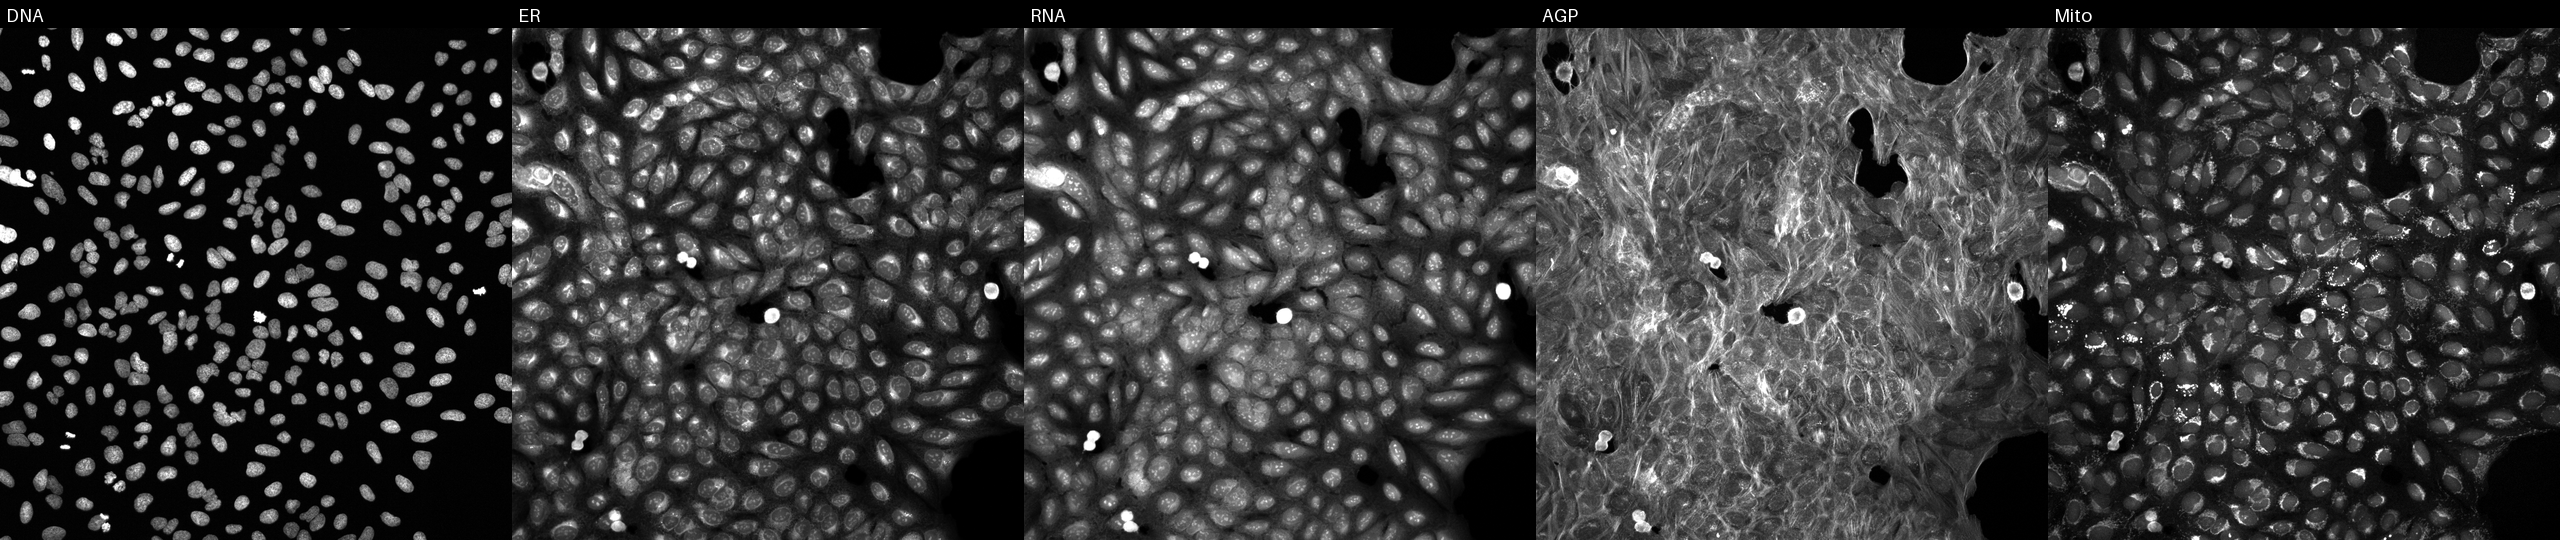
This image strip shows the five Cell Painting channels for a single field of U2OS cells treated with a small-molecule compound (InChIKey GCUCIFQCGJIRNT-UHFFFAOYSA-N). The five panels, left to right, show DNA, ER, RNA, AGP, and Mito.